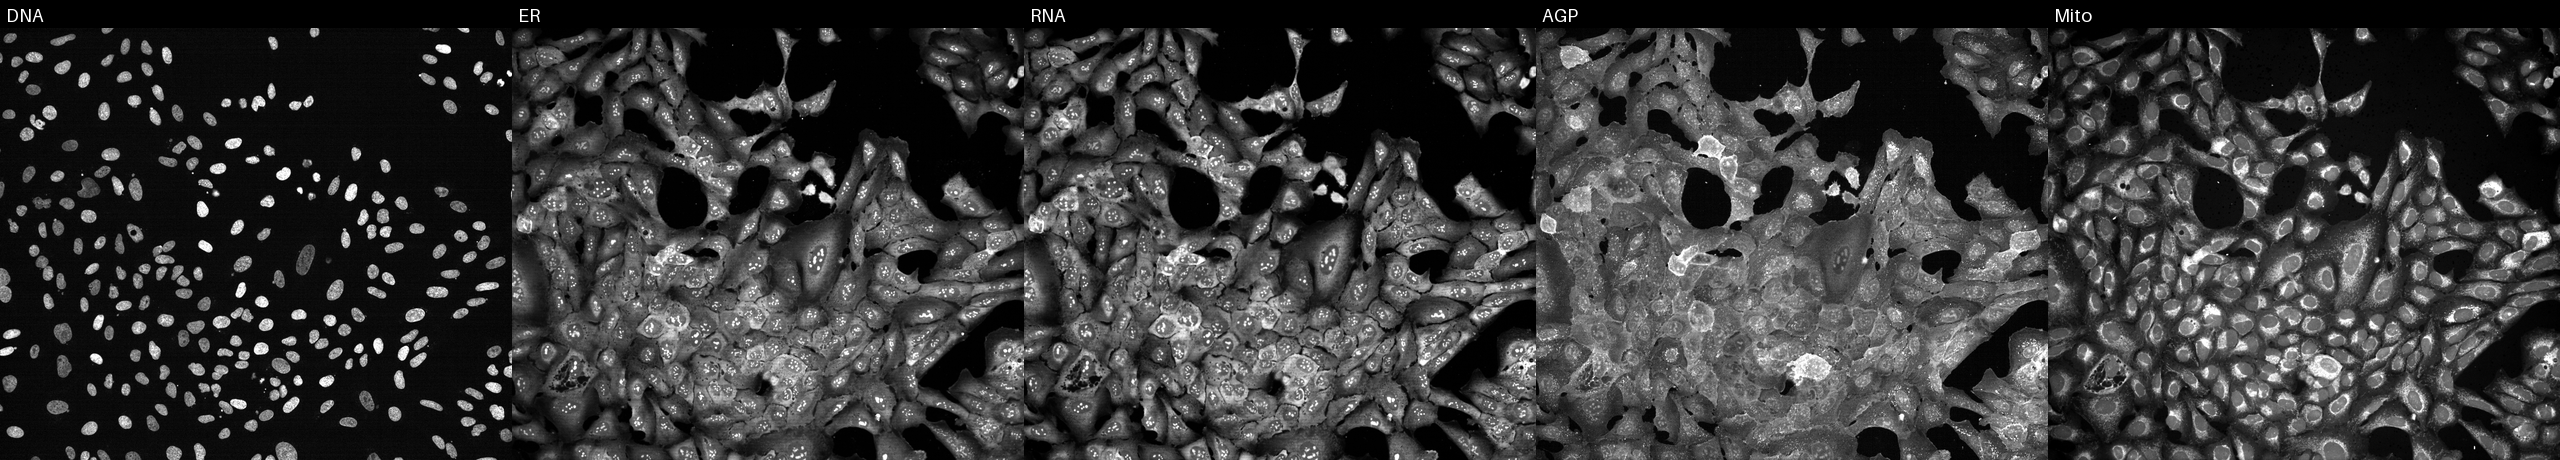
U2OS cells, Cell Painting assay, CRISPR-edited to disrupt MOGS (JUMP id JCP2022_804241). Channels (left→right): DNA (nuclei); ER (endoplasmic reticulum); RNA (nucleoli and cytoplasmic RNA); AGP (actin cytoskeleton, Golgi, and plasma membrane); Mito (mitochondria). Each panel is percentile-stretched 16-bit fluorescence.